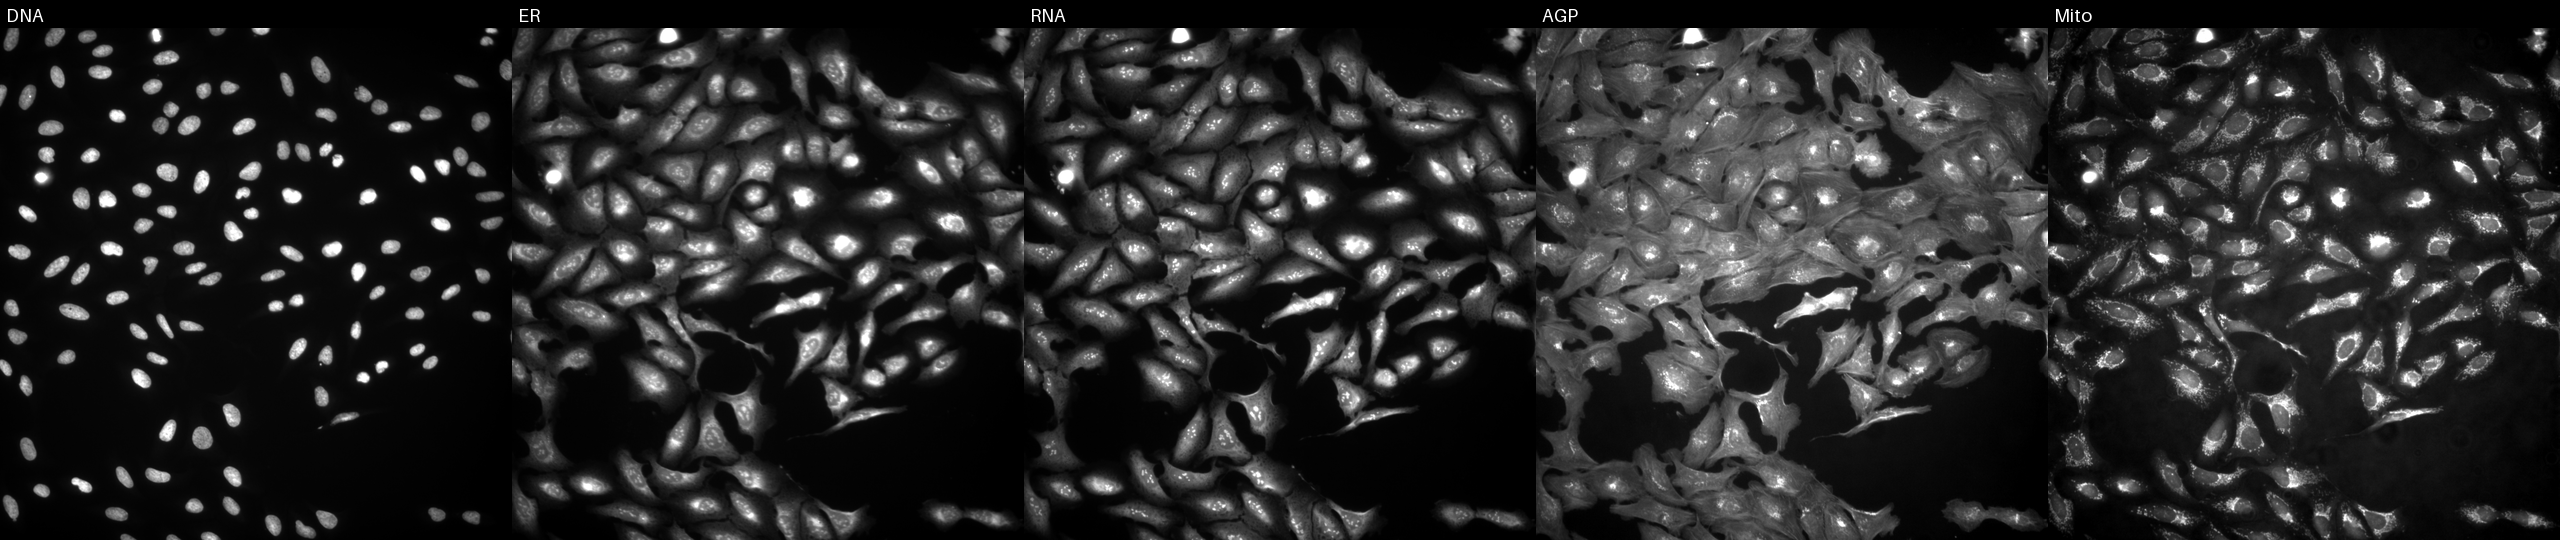
High-content fluorescence microscopy (Cell Painting). Cell line: U2OS. Perturbation: overexpressing ZNF821 via ORF transduction. From left to right: Hoechst 33342, concanavalin A, SYTO 14, phalloidin and WGA, MitoTracker. Source 4, plate BR00123509, well K15.